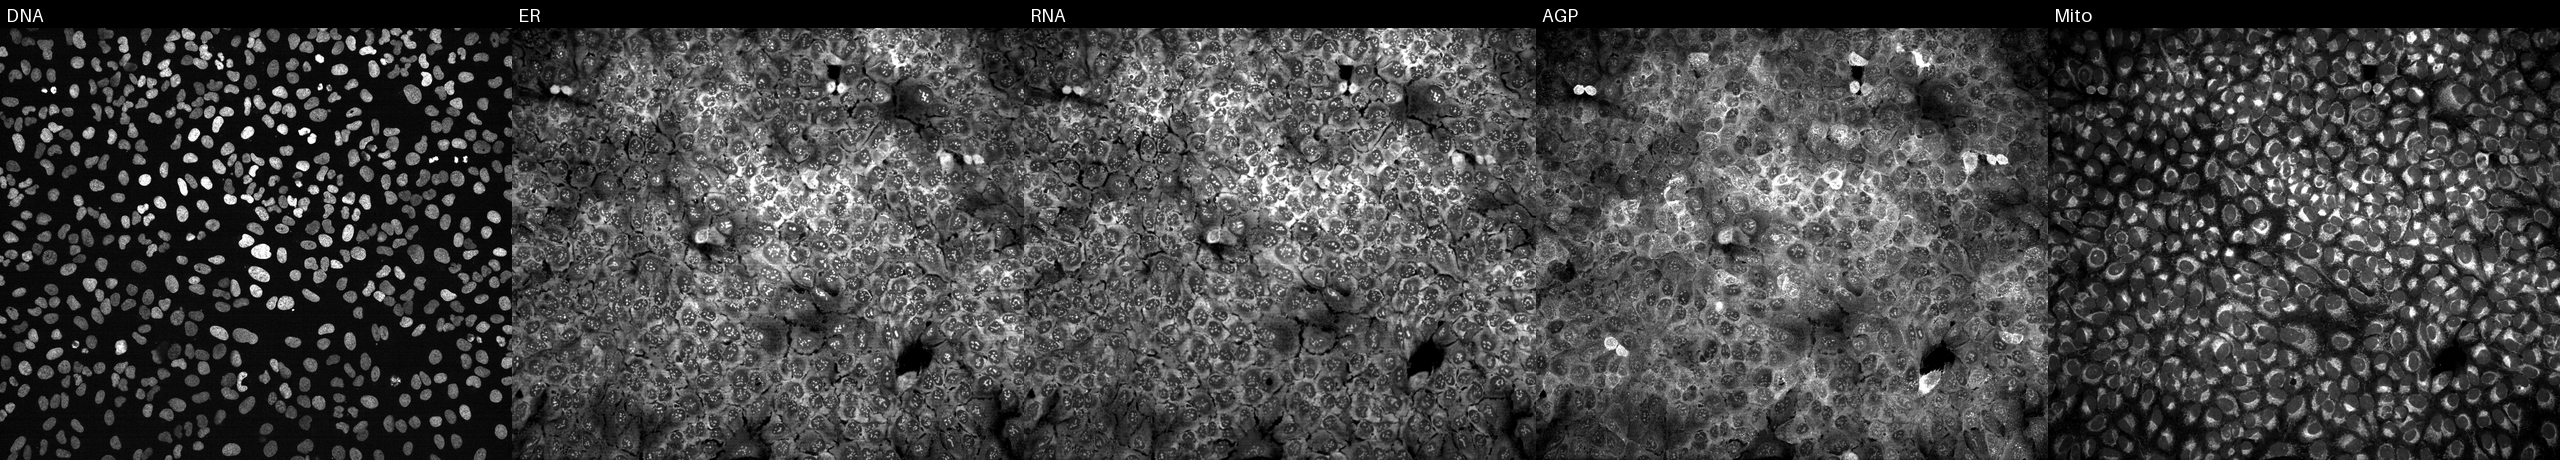
This image strip shows the five Cell Painting channels for a single field of U2OS cells CRISPR-edited to disrupt TYRP1. The five panels, left to right, show DNA (nuclei); ER (endoplasmic reticulum); RNA (nucleoli and cytoplasmic RNA); AGP (actin cytoskeleton, Golgi, and plasma membrane); Mito (mitochondria). Source 13, plate CP-CC9-R4-03, well O13.